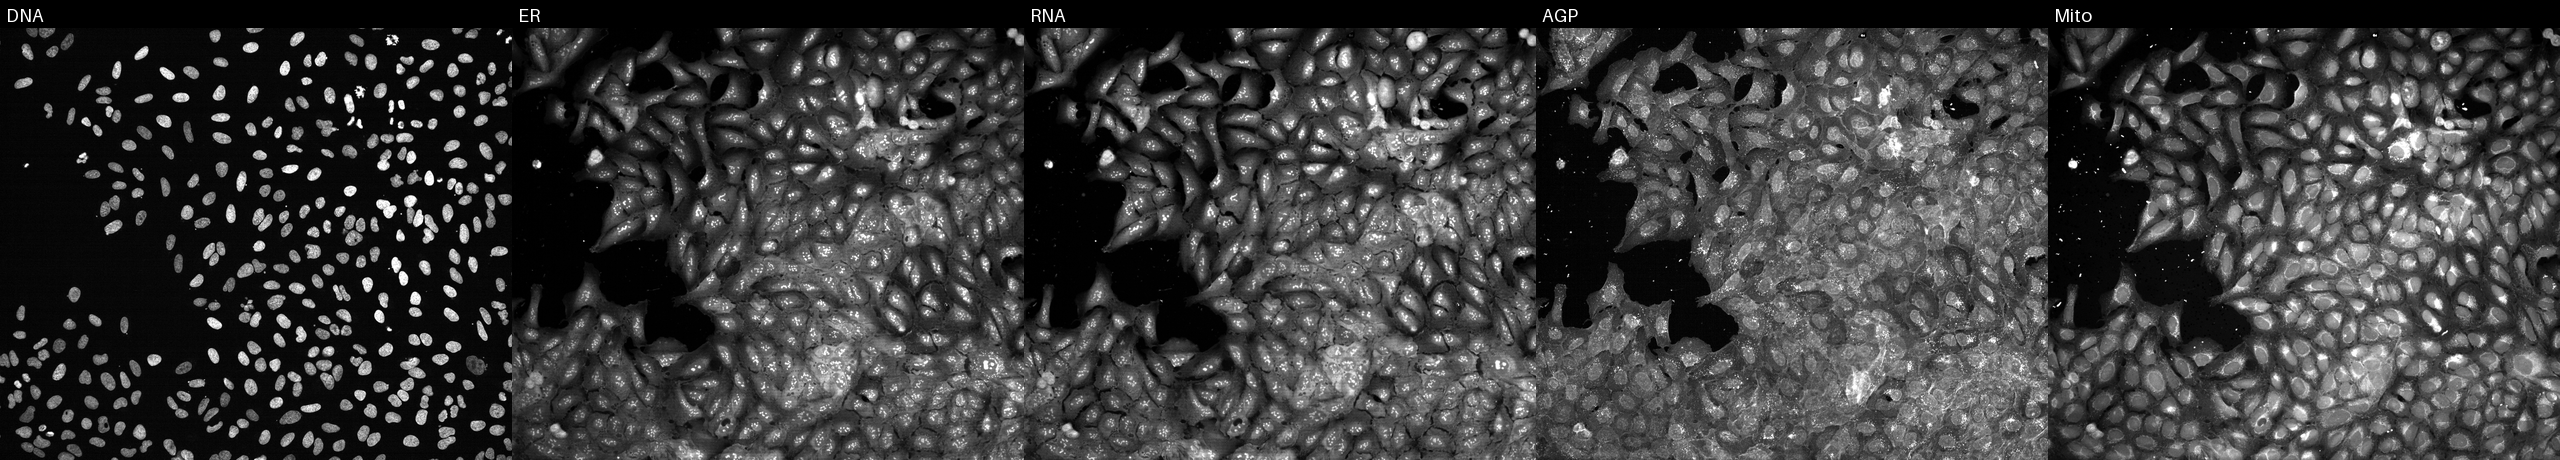
Five-channel Cell Painting image of U2OS cells CRISPR-edited to disrupt ABHD4. Panels show, left to right, DNA (nuclei); ER (endoplasmic reticulum); RNA (nucleoli and cytoplasmic RNA); AGP (actin cytoskeleton, Golgi, and plasma membrane); Mito (mitochondria). Source 13, plate CP-CC9-R1-01, well C08.